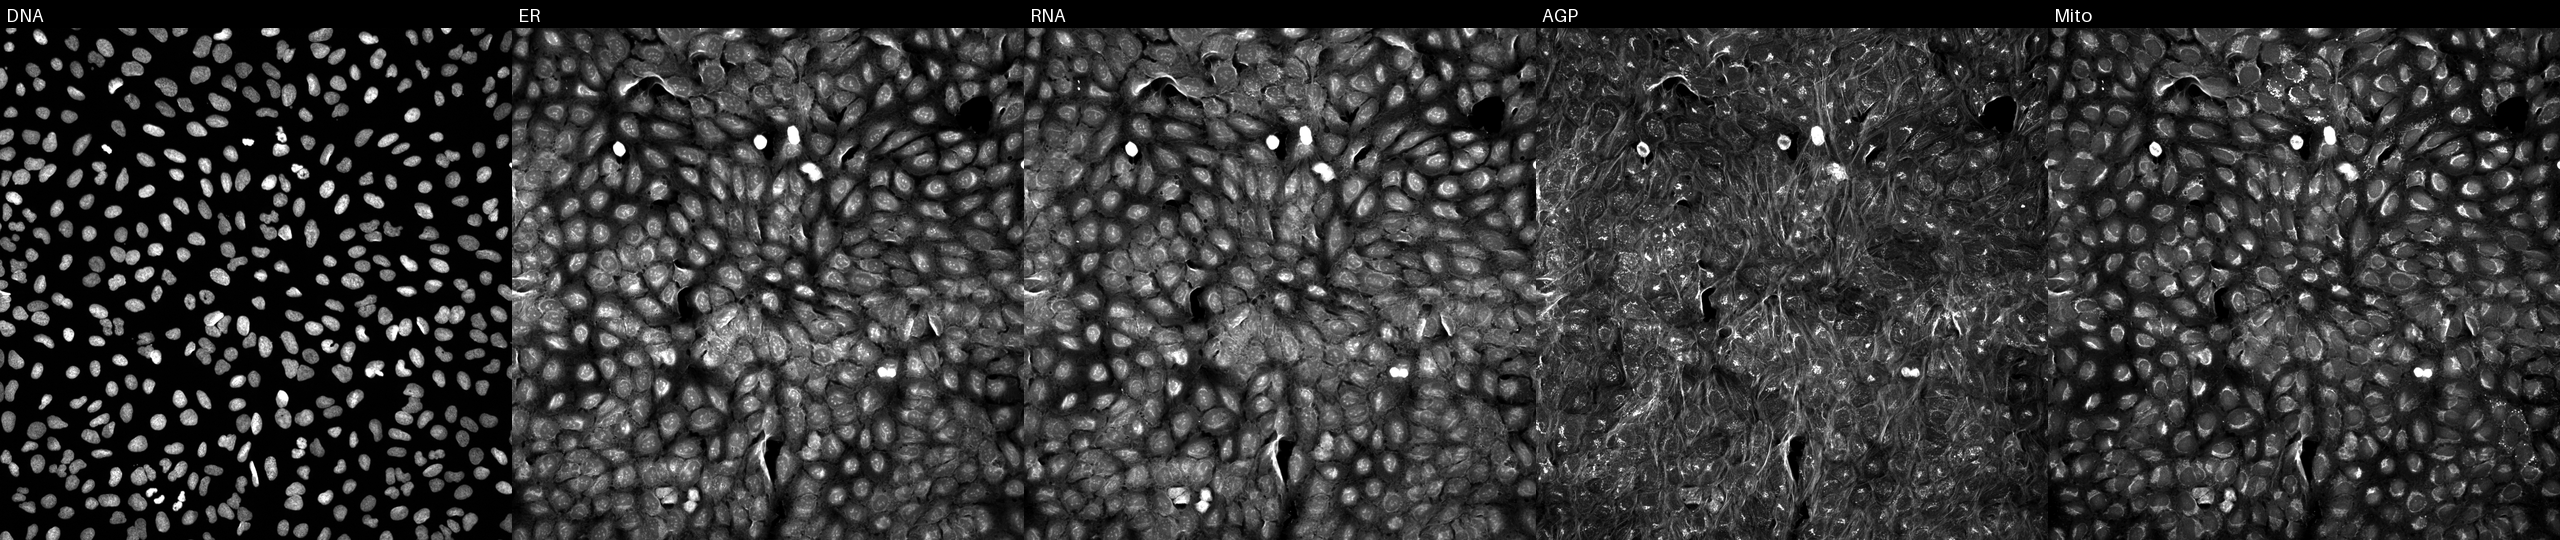
From left to right: Hoechst 33342, concanavalin A, SYTO 14, phalloidin and WGA, MitoTracker. U2OS osteosarcoma cells exposed to a small-molecule compound (InChIKey SLPFEFYUKOPRKH-UHFFFAOYSA-N) [SMILES: CC(=O)NC1CN(C(=O)c2cc(Cl)ccc2F)CC1CO]. Cell Painting assay, JUMP-CP dataset. Source 5, plate APTJUM106, well K06.